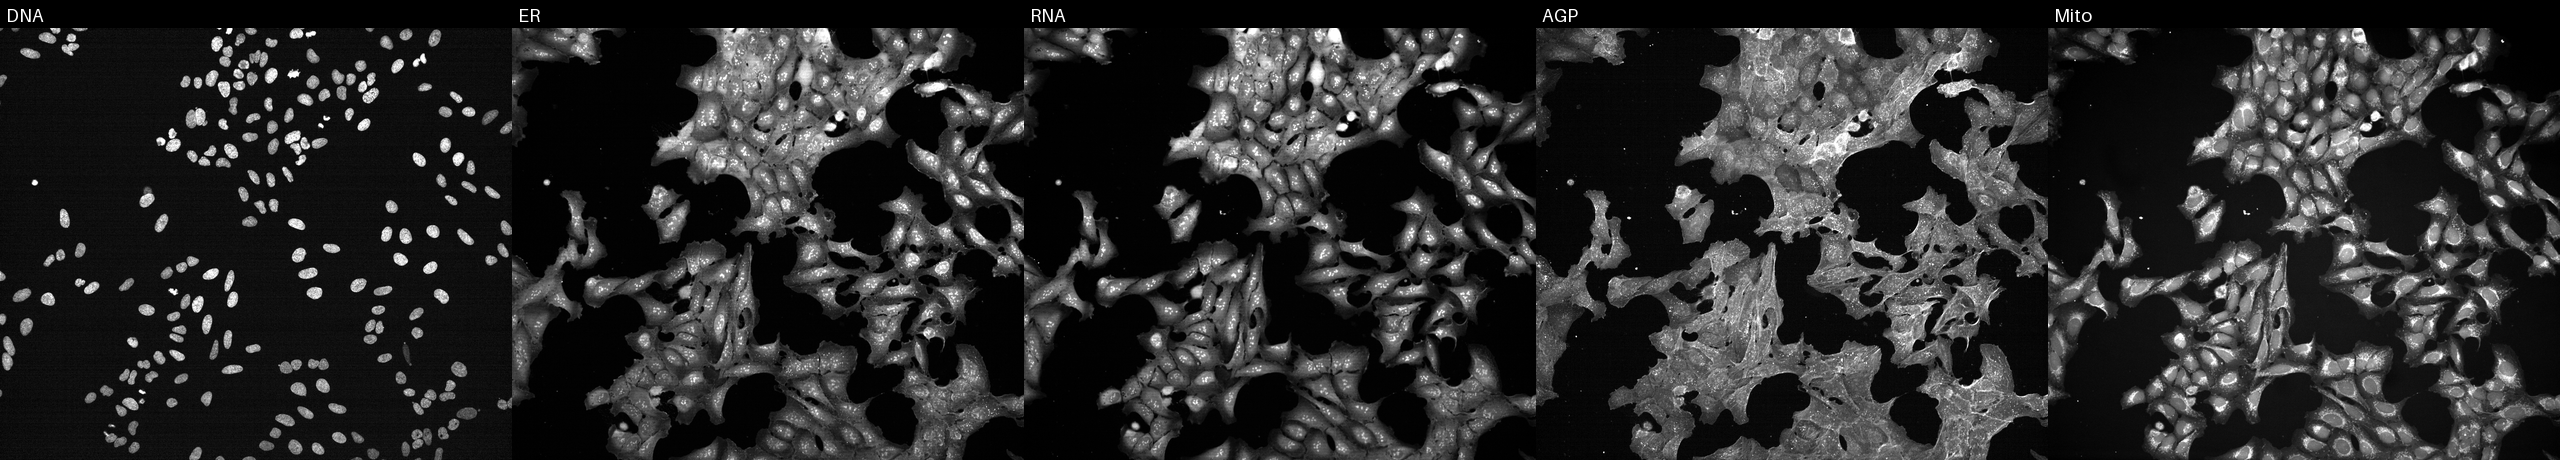
From left to right: DNA (nuclei); ER (endoplasmic reticulum); RNA (nucleoli and cytoplasmic RNA); AGP (actin cytoskeleton, Golgi, and plasma membrane); Mito (mitochondria). U2OS osteosarcoma cells treated with a small-molecule compound (InChIKey TYNLGDBUJLVSMA-UHFFFAOYSA-N). Cell Painting assay, JUMP-CP dataset. Source 7, plate CP2-SC1-25, well N11.